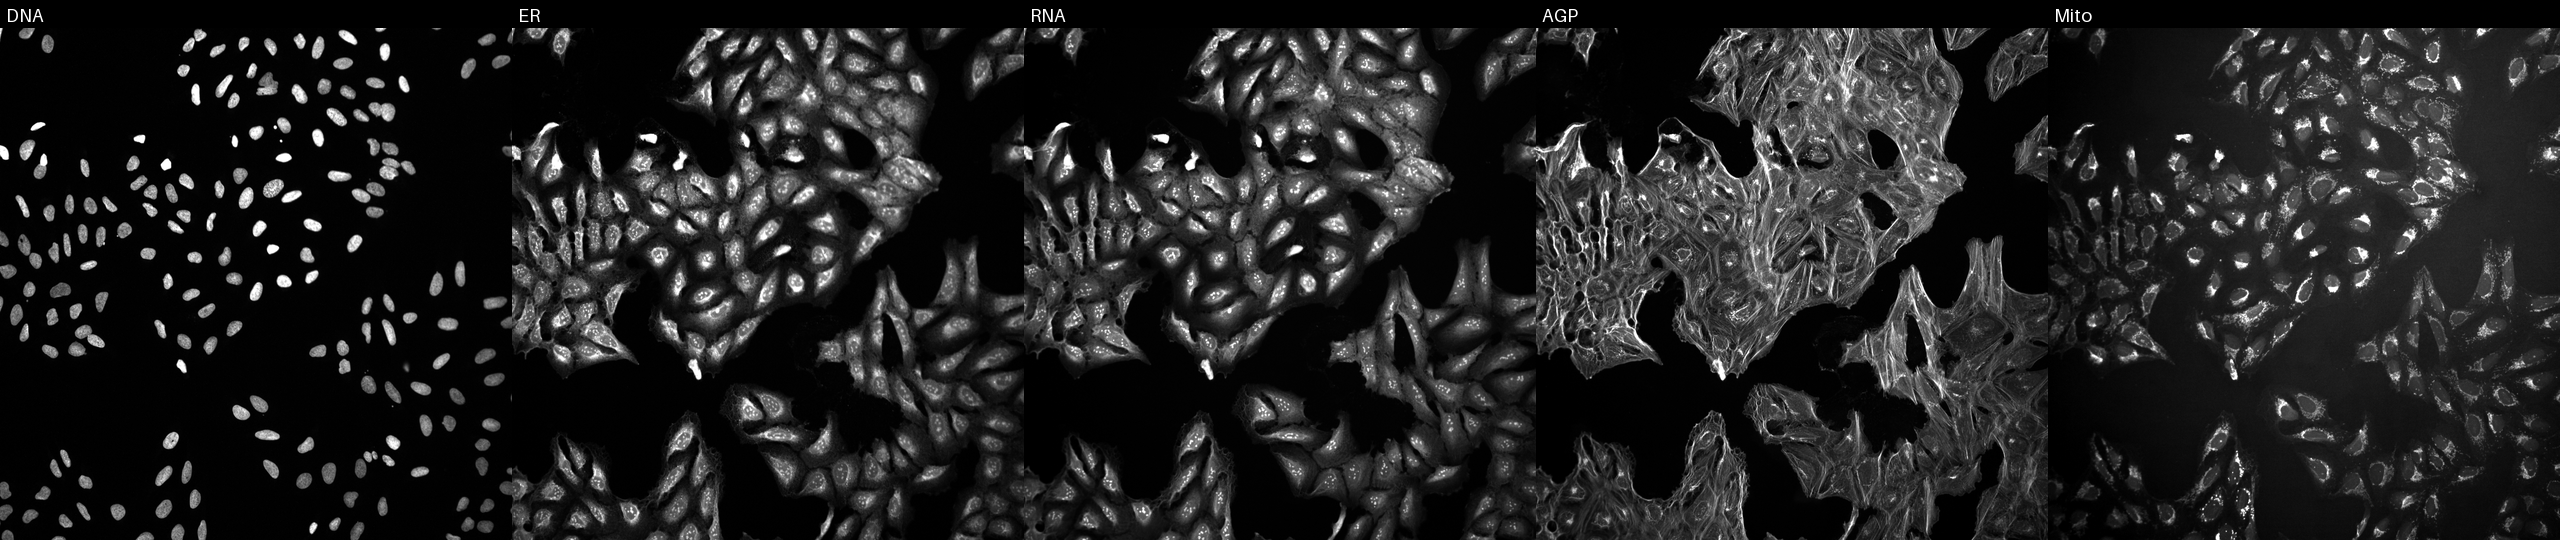
This image strip shows the five Cell Painting channels for a single field of U2OS cells exposed to DMSO alone as a negative control (JUMP id JCP2022_033924). From left to right: Hoechst 33342, concanavalin A, SYTO 14, phalloidin and WGA, MitoTracker.